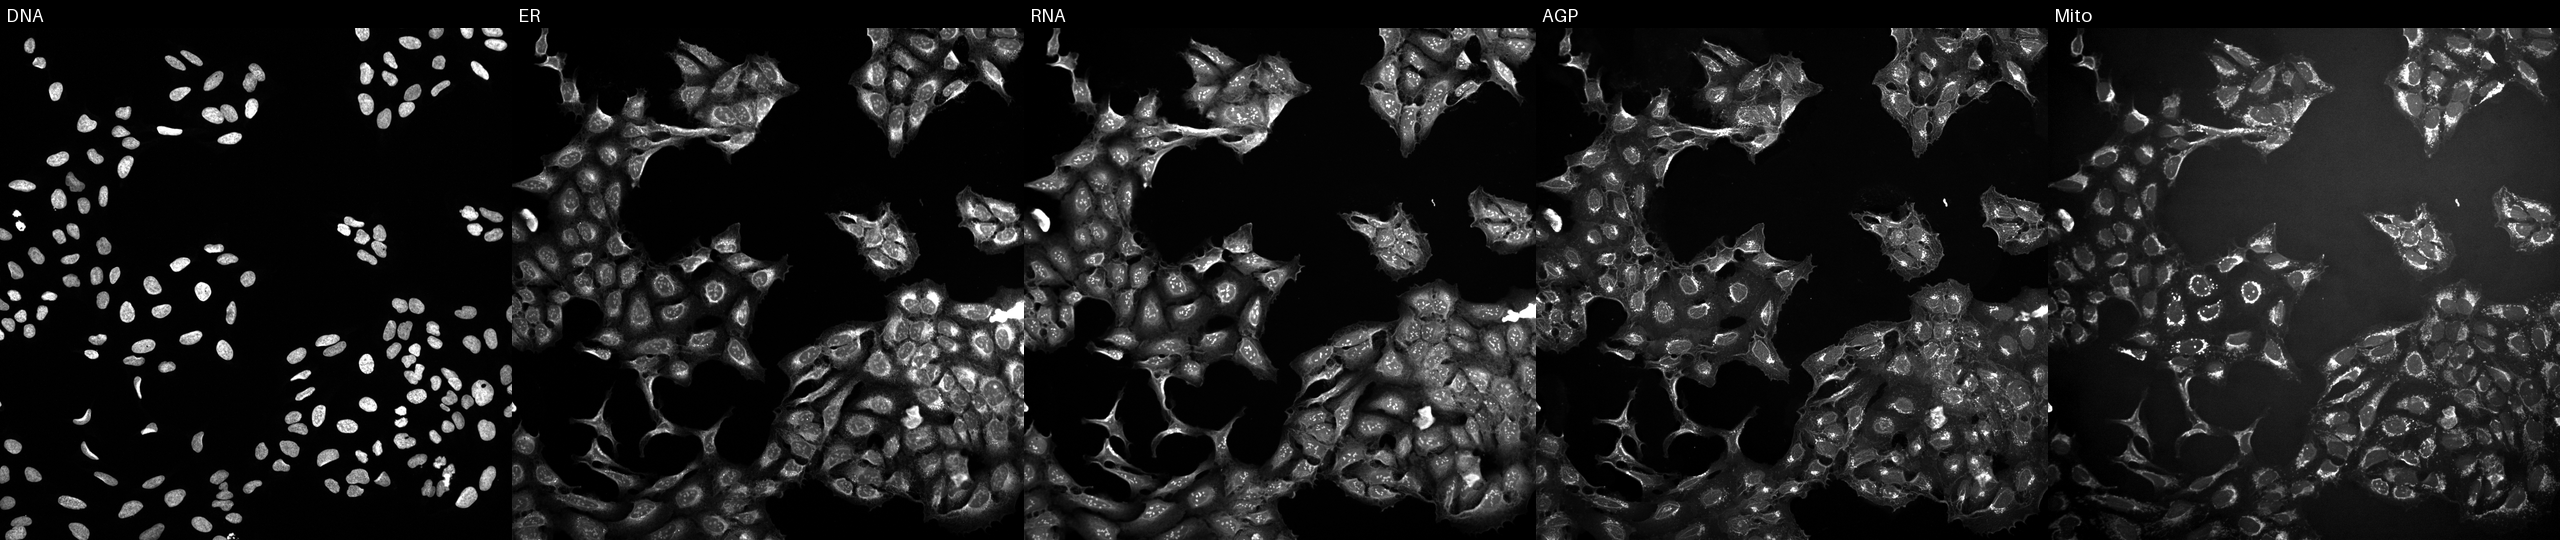
U2OS cells, Cell Painting assay, perturbed with a small-molecule compound (JUMP id JCP2022_060311). Channels (left→right): DNA, ER, RNA, AGP, and Mito. Each panel is percentile-stretched 16-bit fluorescence.